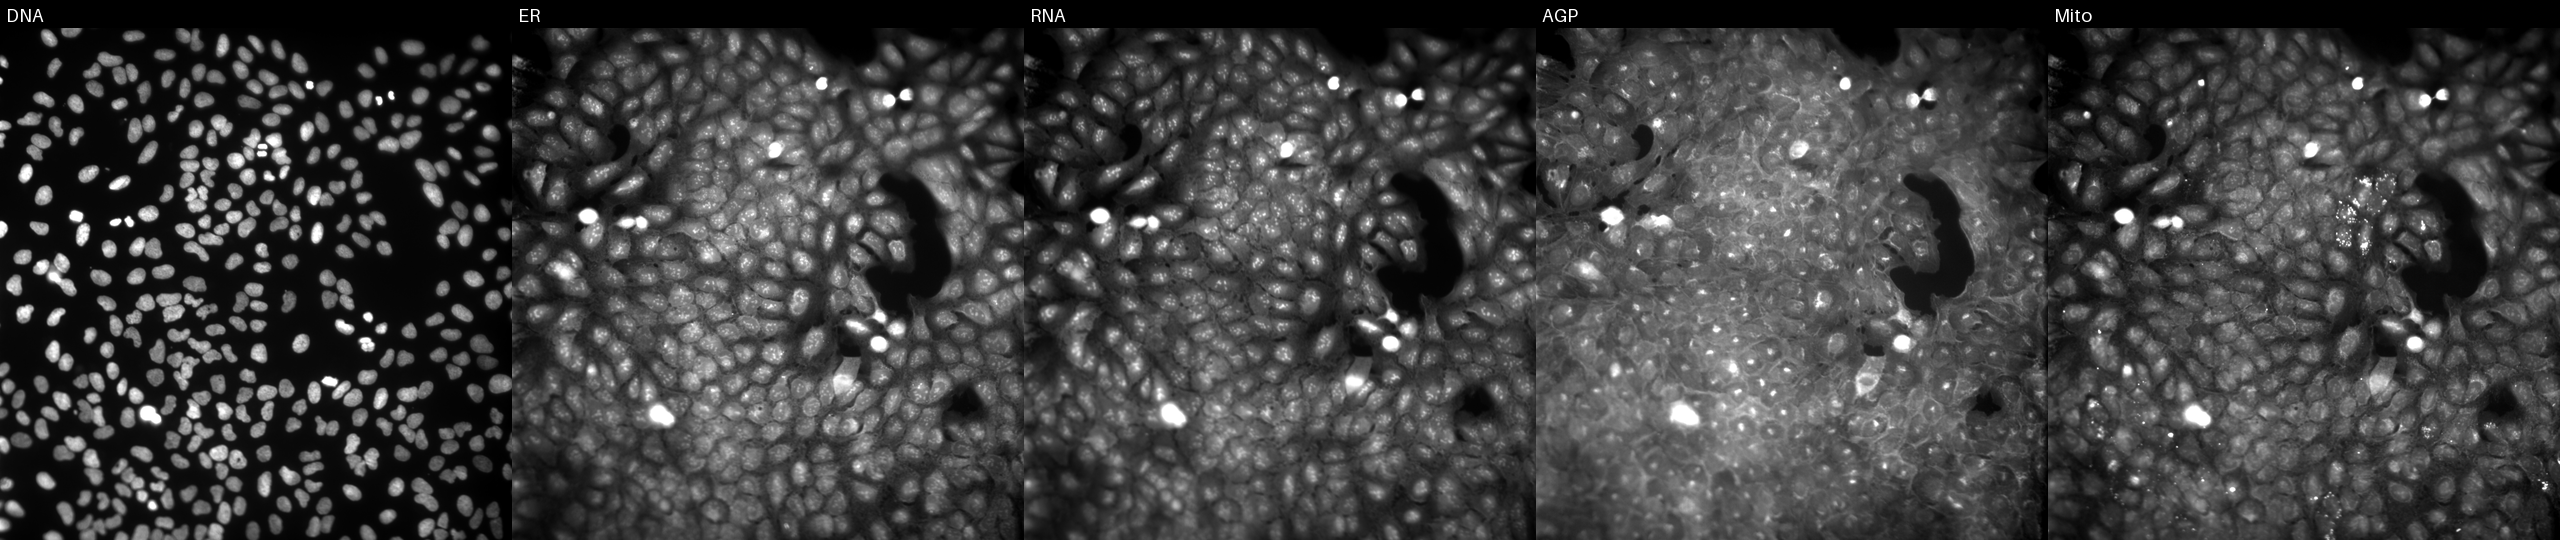
This image strip shows the five Cell Painting channels for a single field of U2OS cells perturbed with a small-molecule compound (InChIKey MRMUWDFHAZZBGX-UHFFFAOYSA-N). Panels show, left to right, DNA (nuclei); ER (endoplasmic reticulum); RNA (nucleoli and cytoplasmic RNA); AGP (actin cytoskeleton, Golgi, and plasma membrane); Mito (mitochondria).